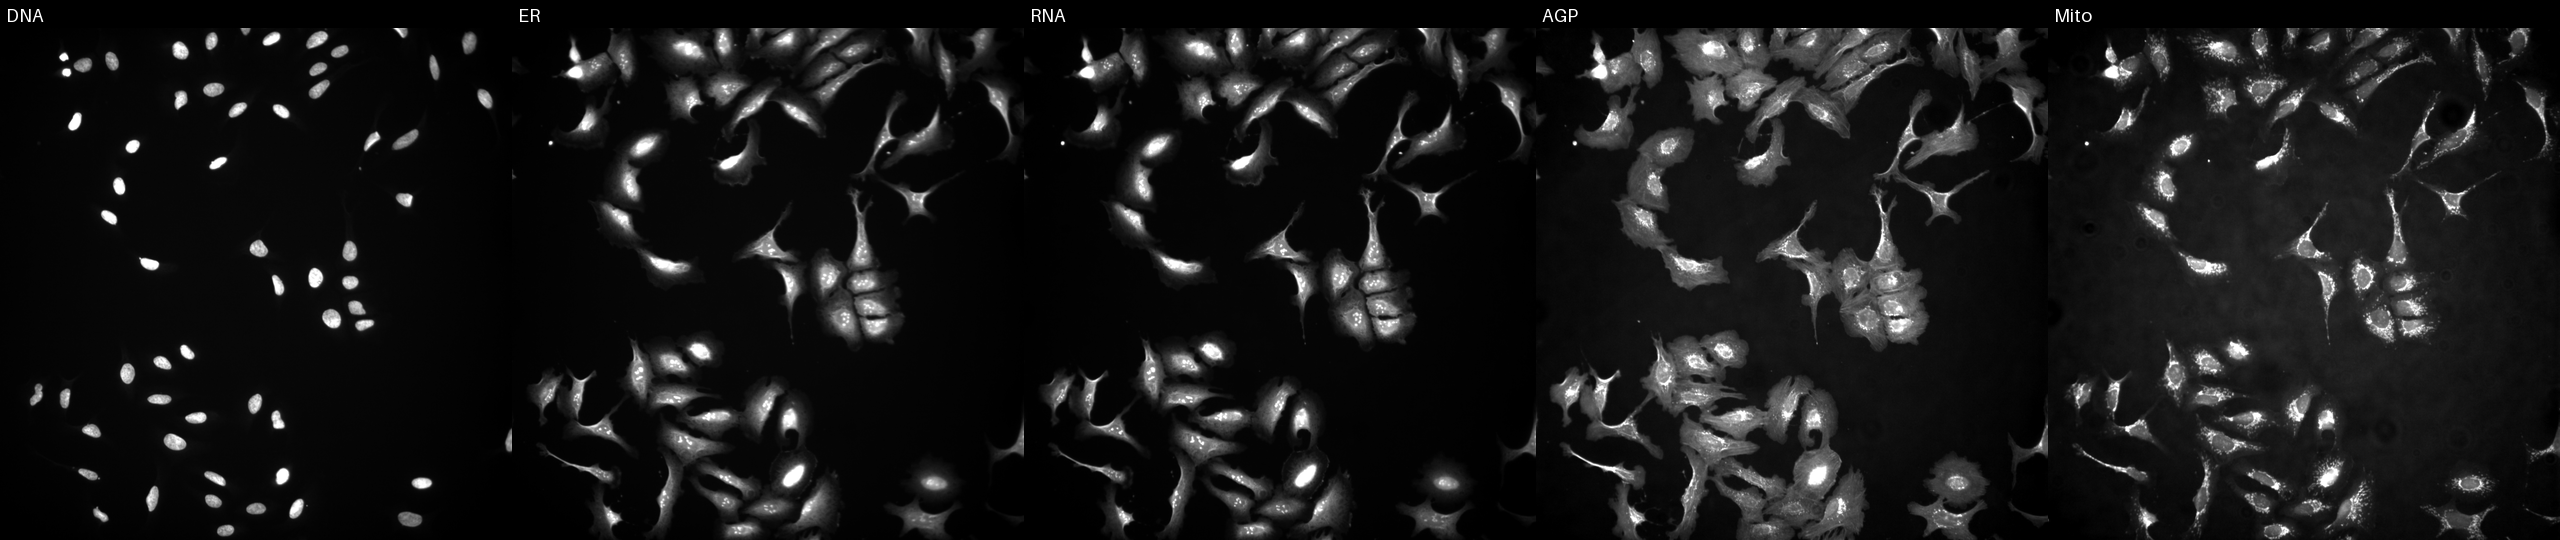
U2OS cells, Cell Painting assay, overexpressing TAF6L via ORF transduction (JUMP id JCP2022_910750). From left to right: DNA, ER, RNA, AGP, and Mito. Each panel is percentile-stretched 16-bit fluorescence.